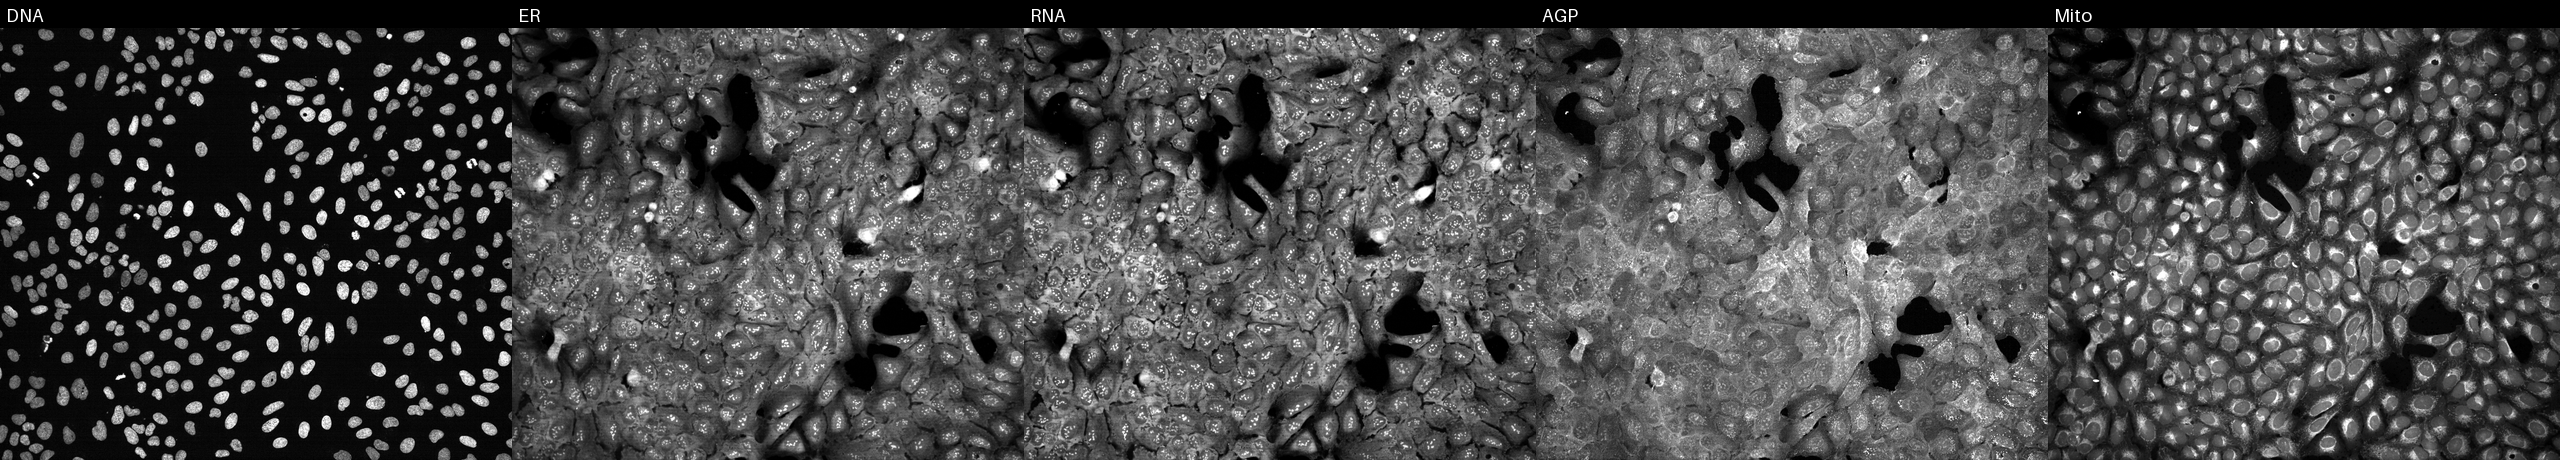
JUMP Cell Painting — CRISPR plate. U2OS cells CRISPR-edited to disrupt ENO2. Channels (left→right): DNA, ER, RNA, AGP, and Mito.